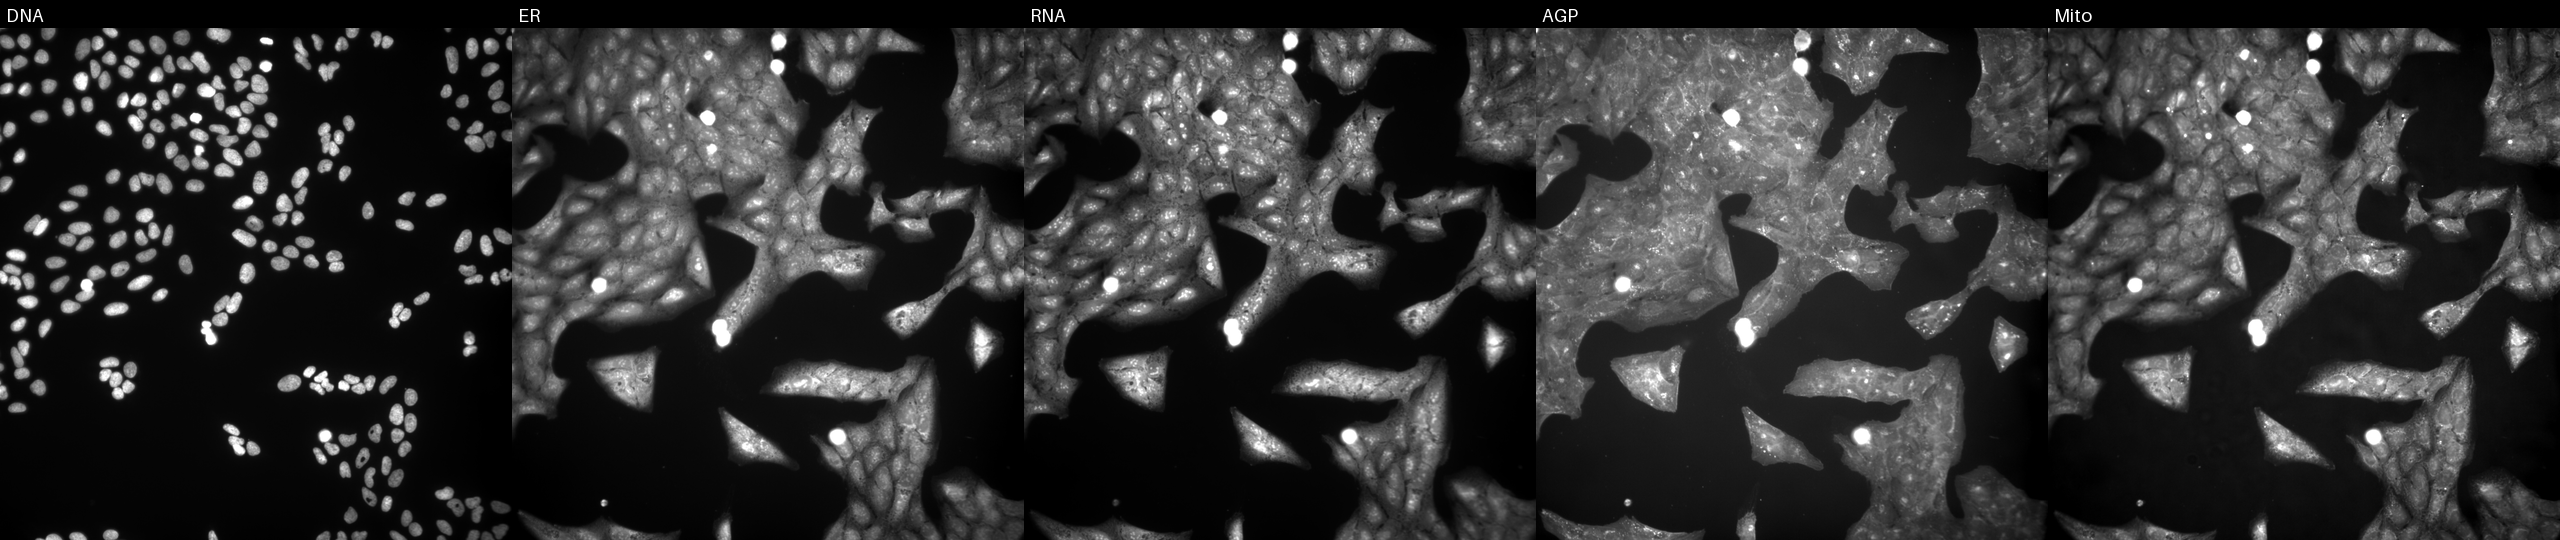
U2OS cells, Cell Painting assay, treated with a small-molecule compound (InChIKey GANLGRNROBRFHX-UHFFFAOYSA-N) (JUMP id JCP2022_024192). The five panels, left to right, show DNA (nuclei); ER (endoplasmic reticulum); RNA (nucleoli and cytoplasmic RNA); AGP (actin cytoskeleton, Golgi, and plasma membrane); Mito (mitochondria). Each panel is percentile-stretched 16-bit fluorescence. Source 9, plate GR00003381, well N42.